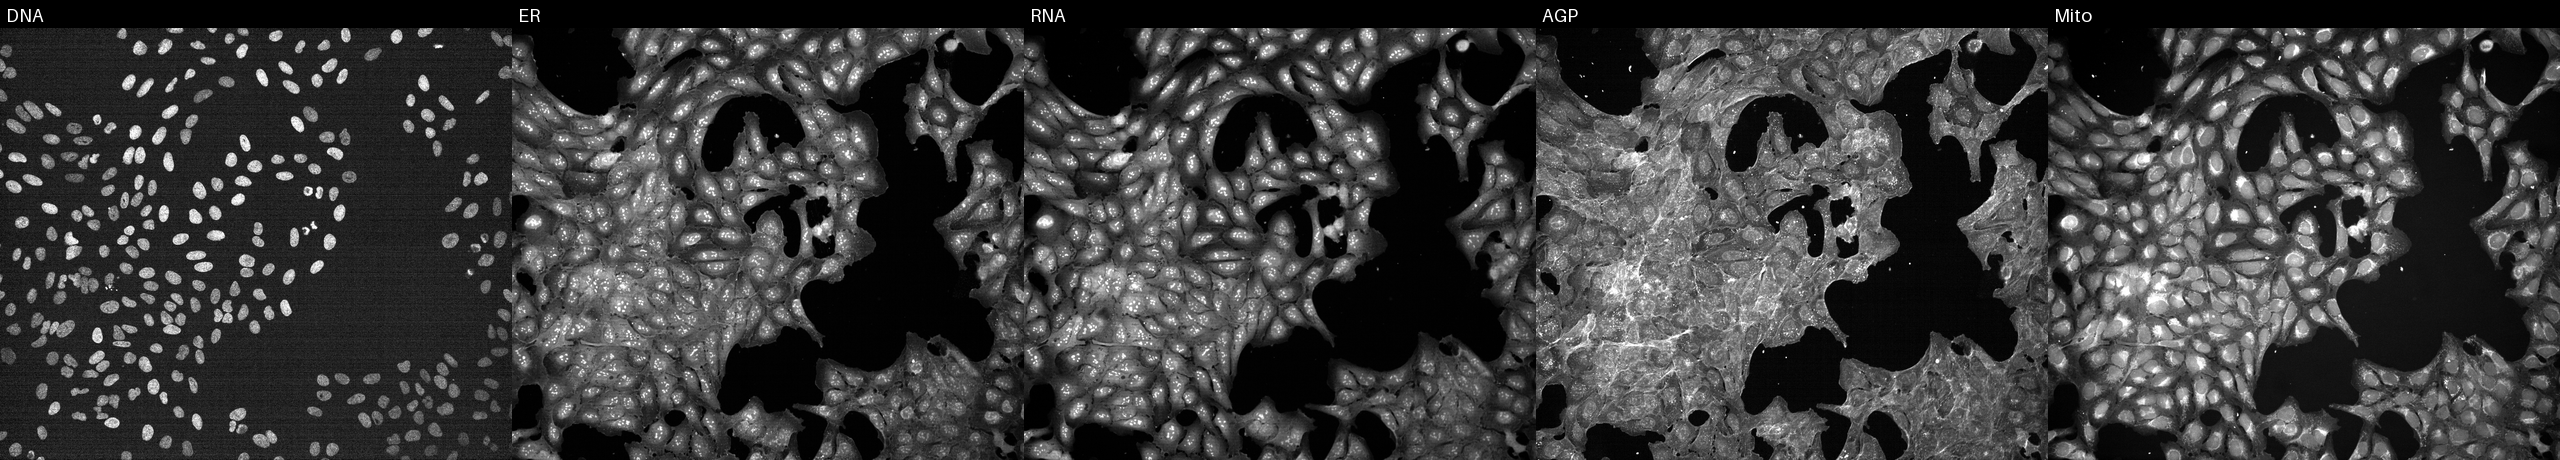
From left to right: Hoechst 33342, concanavalin A, SYTO 14, phalloidin and WGA, MitoTracker. U2OS osteosarcoma cells perturbed with a small-molecule compound (JUMP id JCP2022_060649). Cell Painting assay, JUMP-CP dataset.